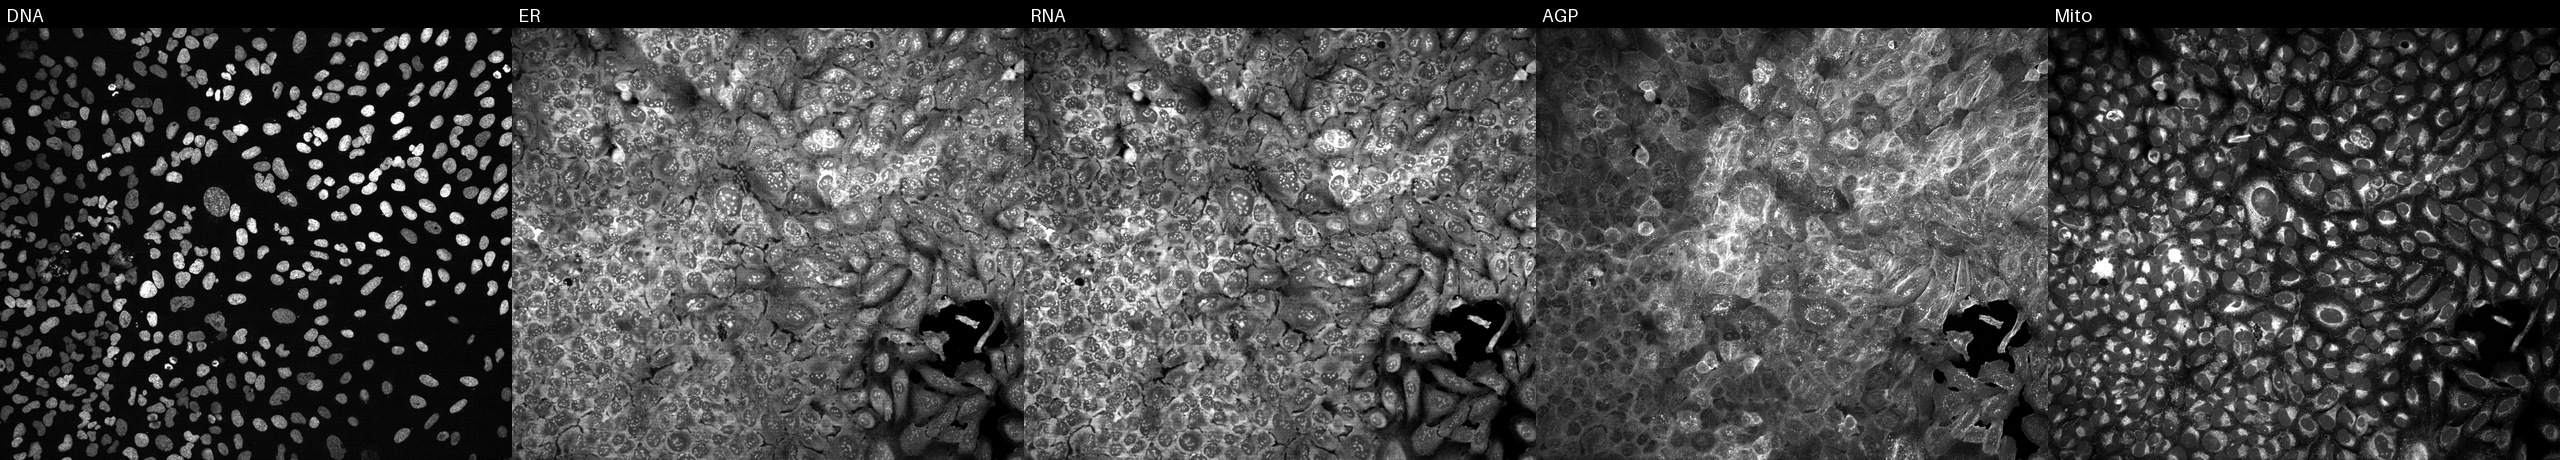
Five-channel Cell Painting image of U2OS cells with ABHD17A knocked out by CRISPR (JUMP id JCP2022_800073). Panels show, left to right, Hoechst 33342, concanavalin A, SYTO 14, phalloidin and WGA, MitoTracker.